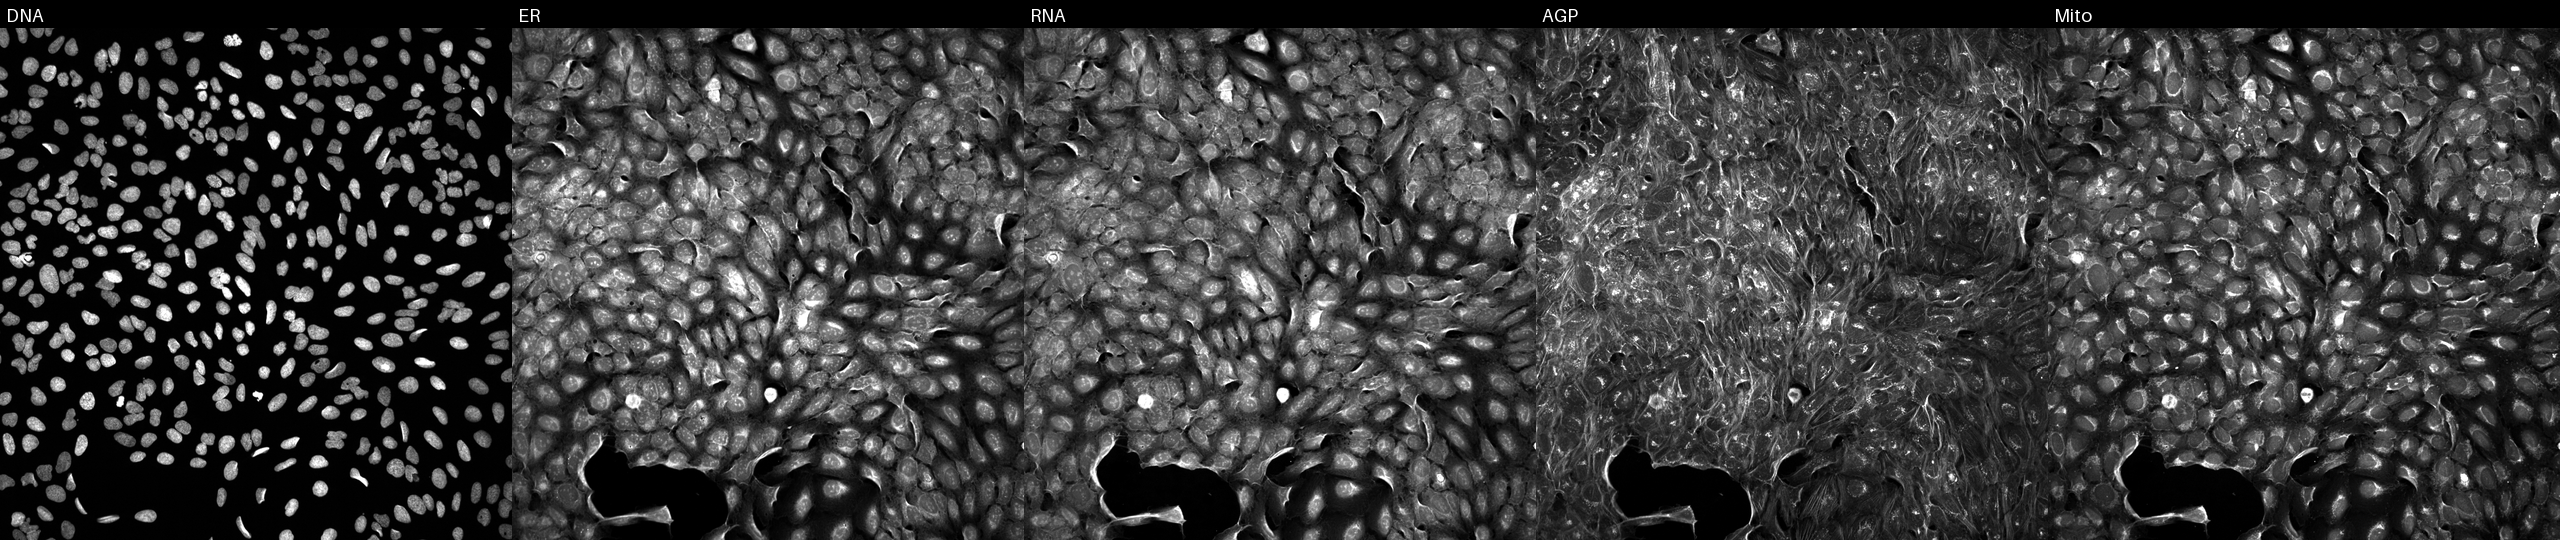
Five-channel Cell Painting image of U2OS cells perturbed with a small-molecule compound (InChIKey YNKGNQOYXGQSIP-UHFFFAOYSA-N) [SMILES: CCN(Cc1cnn(CC)c1)C(=O)CCC1CCN(S(=O)(=O)c2ccccc2)CC1]. The five panels, left to right, show DNA, ER, RNA, AGP, and Mito.